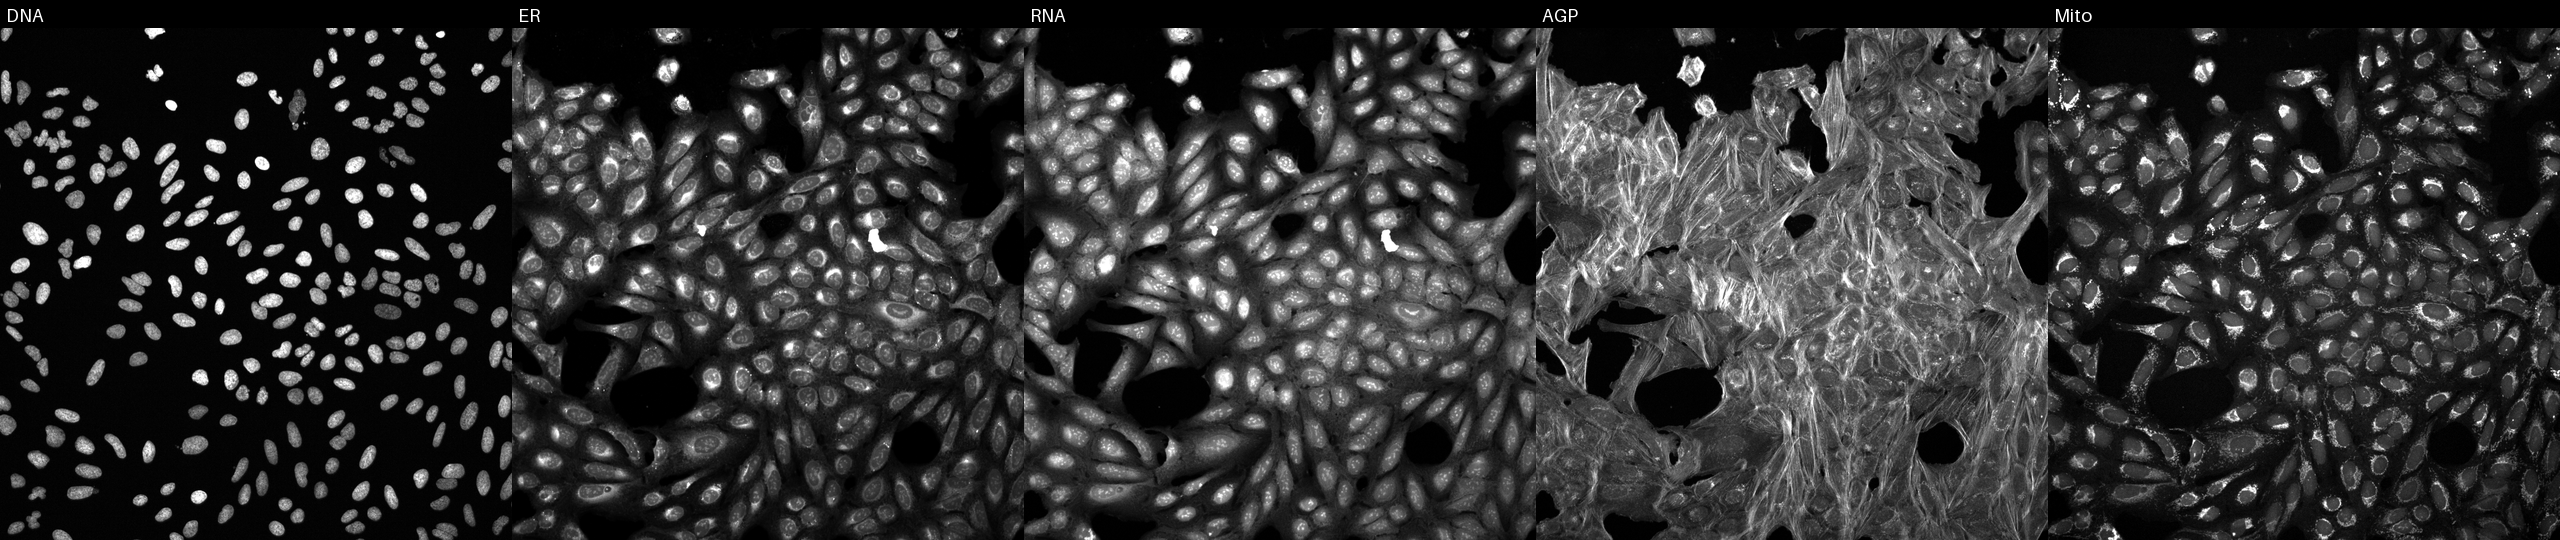
The five panels, left to right, show DNA, ER, RNA, AGP, and Mito. U2OS osteosarcoma cells exposed to a small-molecule compound (InChIKey NMTKNOIHDCPJQE-UHFFFAOYSA-N). Cell Painting assay, JUMP-CP dataset.